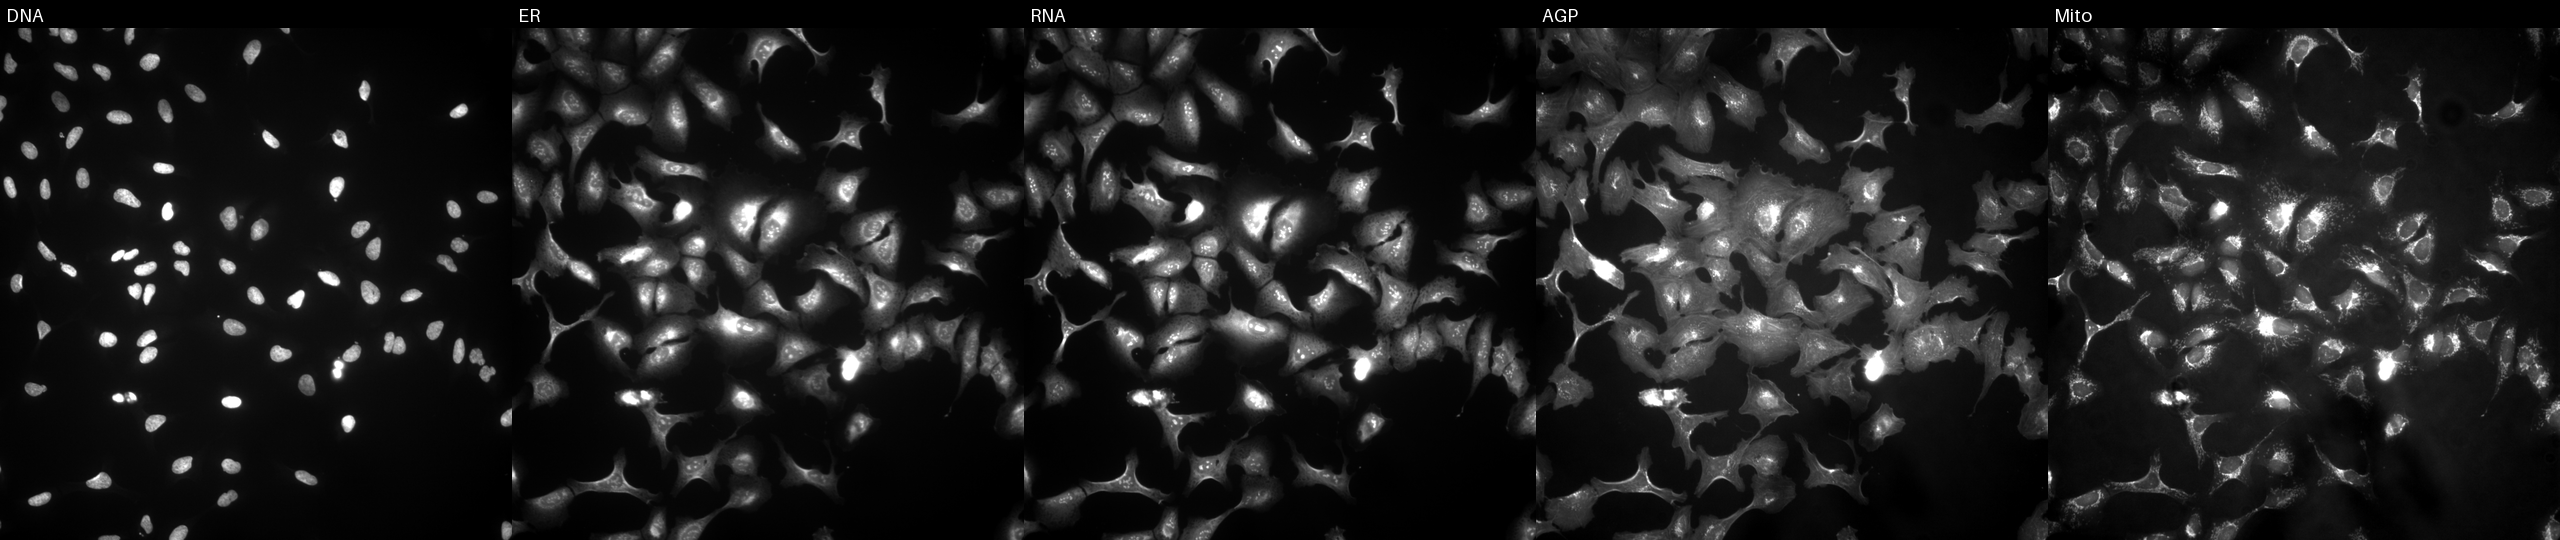
JUMP Cell Painting — ORF plate. U2OS cells with CNPPD1 overexpressed (ORF). From left to right: DNA (nuclei); ER (endoplasmic reticulum); RNA (nucleoli and cytoplasmic RNA); AGP (actin cytoskeleton, Golgi, and plasma membrane); Mito (mitochondria).